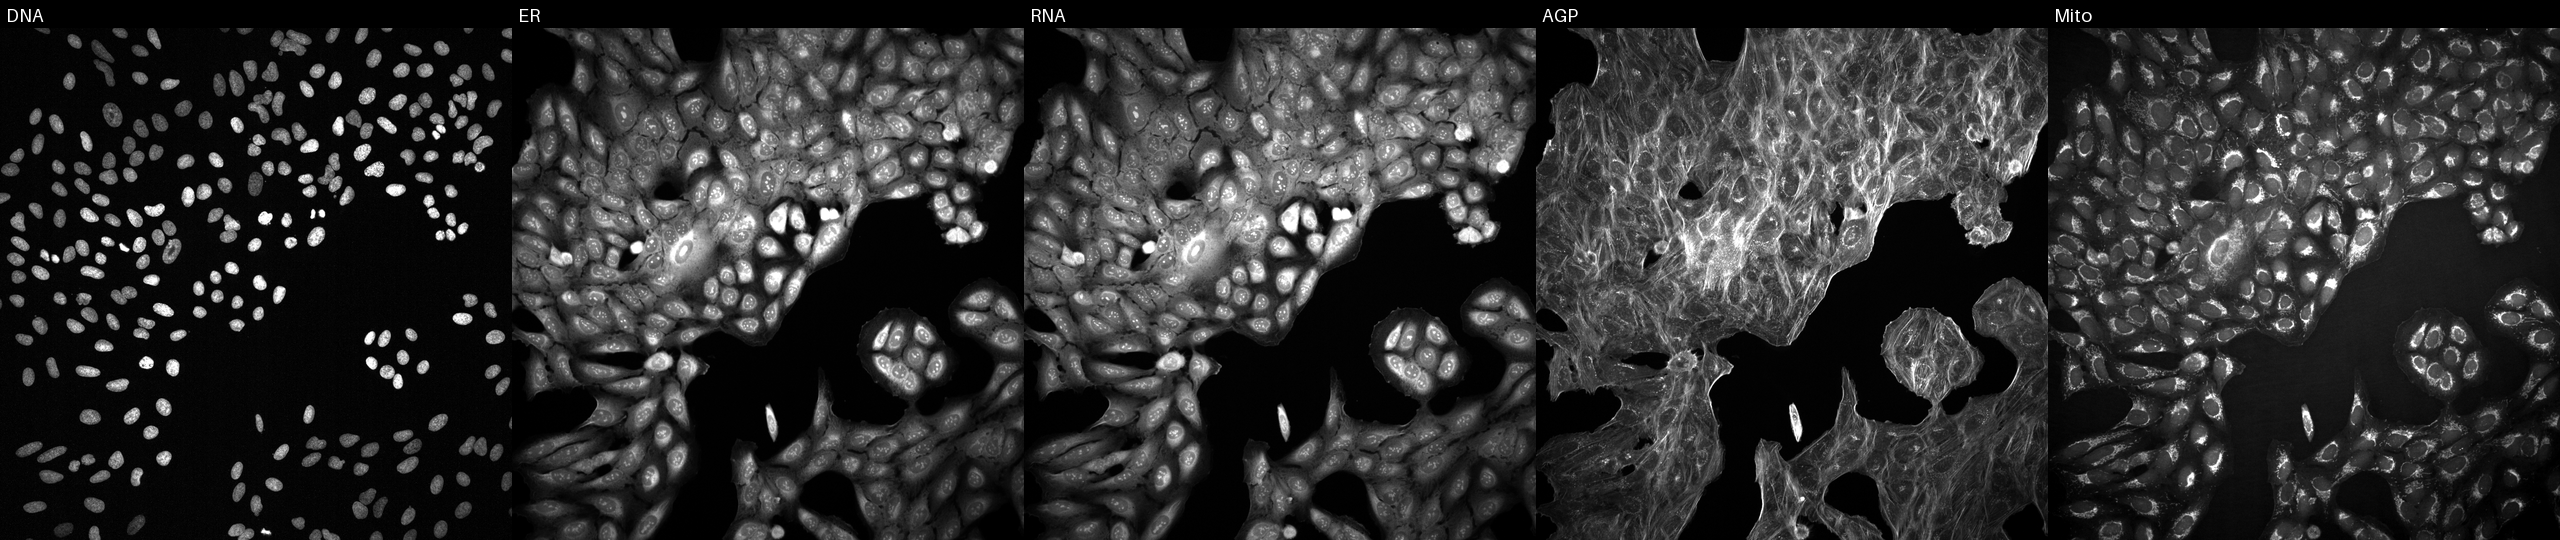
This image strip shows the five Cell Painting channels for a single field of U2OS cells treated with a small-molecule compound (InChIKey RBNAKFSOTNLYTC-UHFFFAOYSA-N). From left to right: Hoechst 33342, concanavalin A, SYTO 14, phalloidin and WGA, MitoTracker. Source 2, plate 1053601756, well G16.